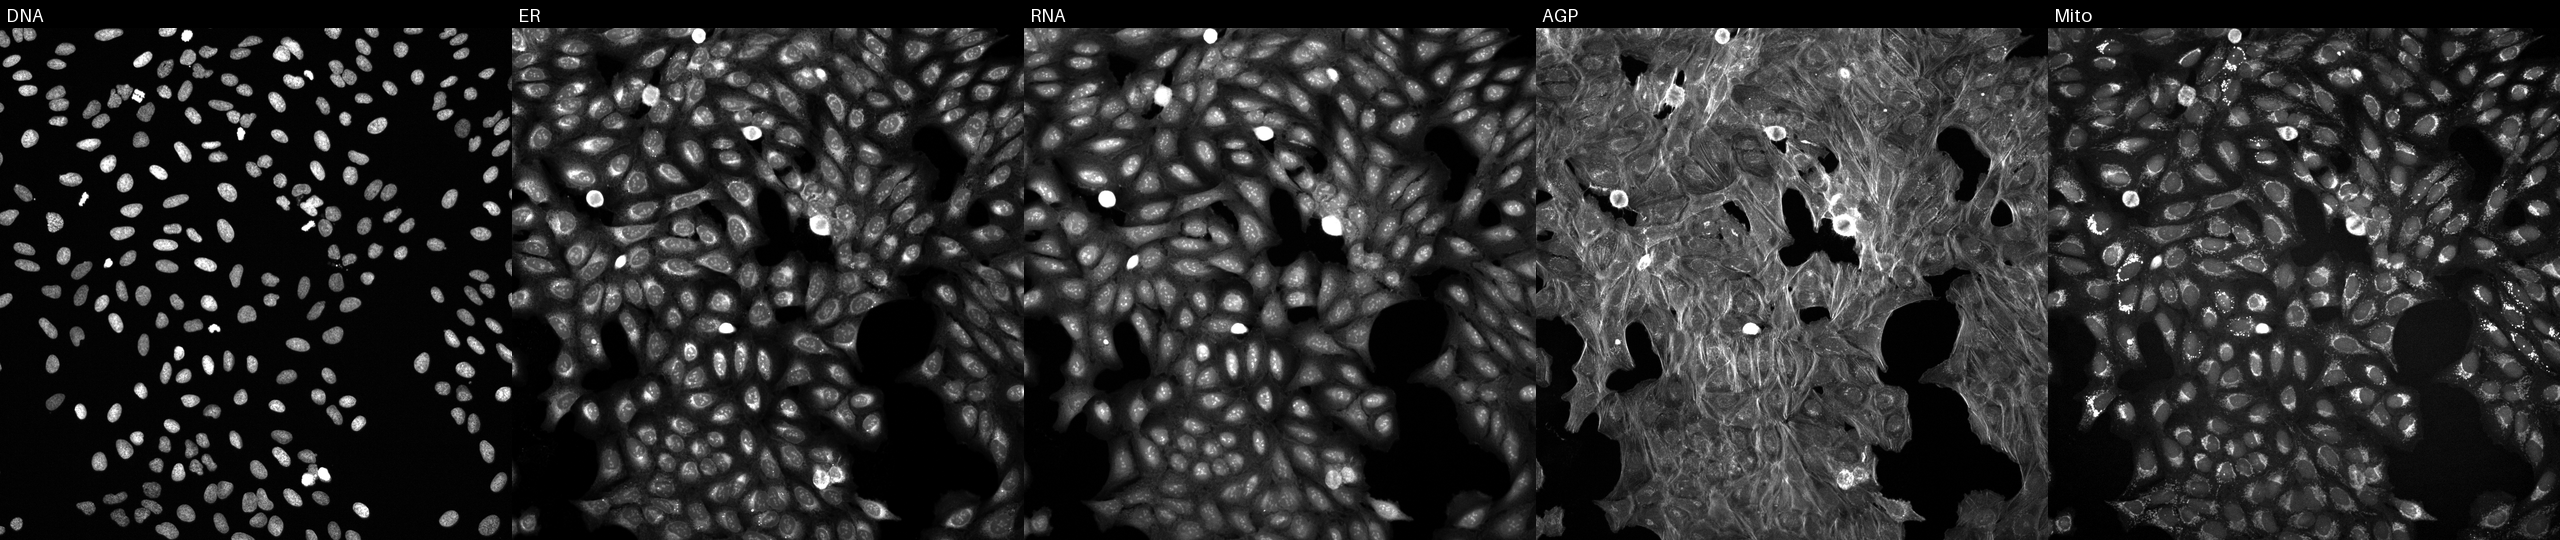
Five-channel Cell Painting image of U2OS cells treated with a small-molecule compound. From left to right: Hoechst 33342, concanavalin A, SYTO 14, phalloidin and WGA, MitoTracker. Source 6, plate 110000293083, well O12.